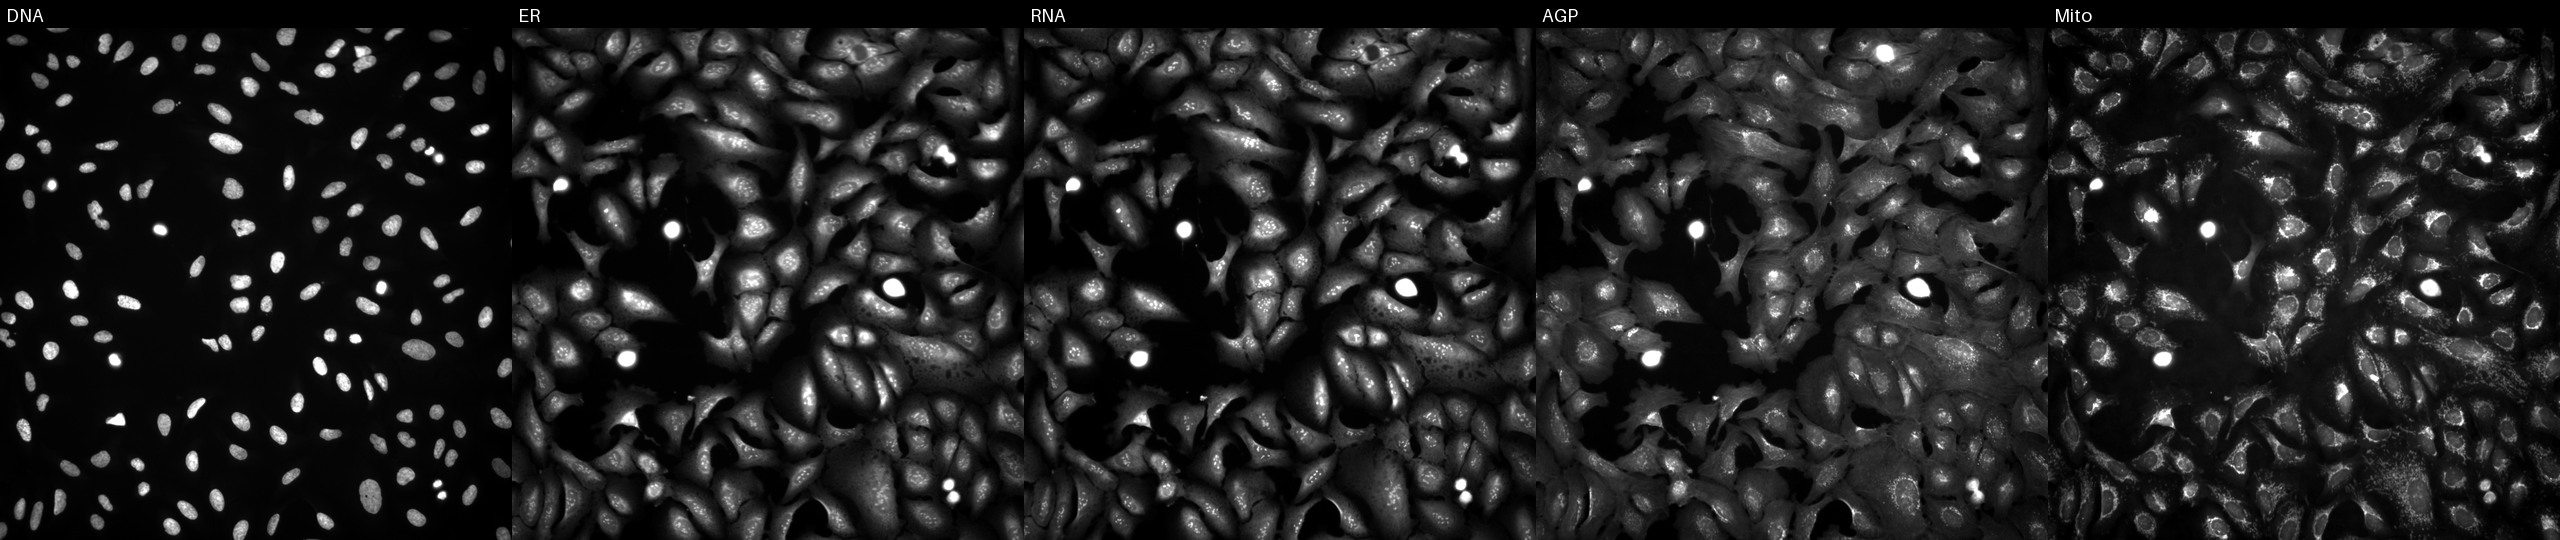
U2OS cells, Cell Painting assay, overexpressing ZC3H18 via ORF transduction (JUMP id JCP2022_908844). The five panels, left to right, show DNA, ER, RNA, AGP, and Mito. Each panel is percentile-stretched 16-bit fluorescence.